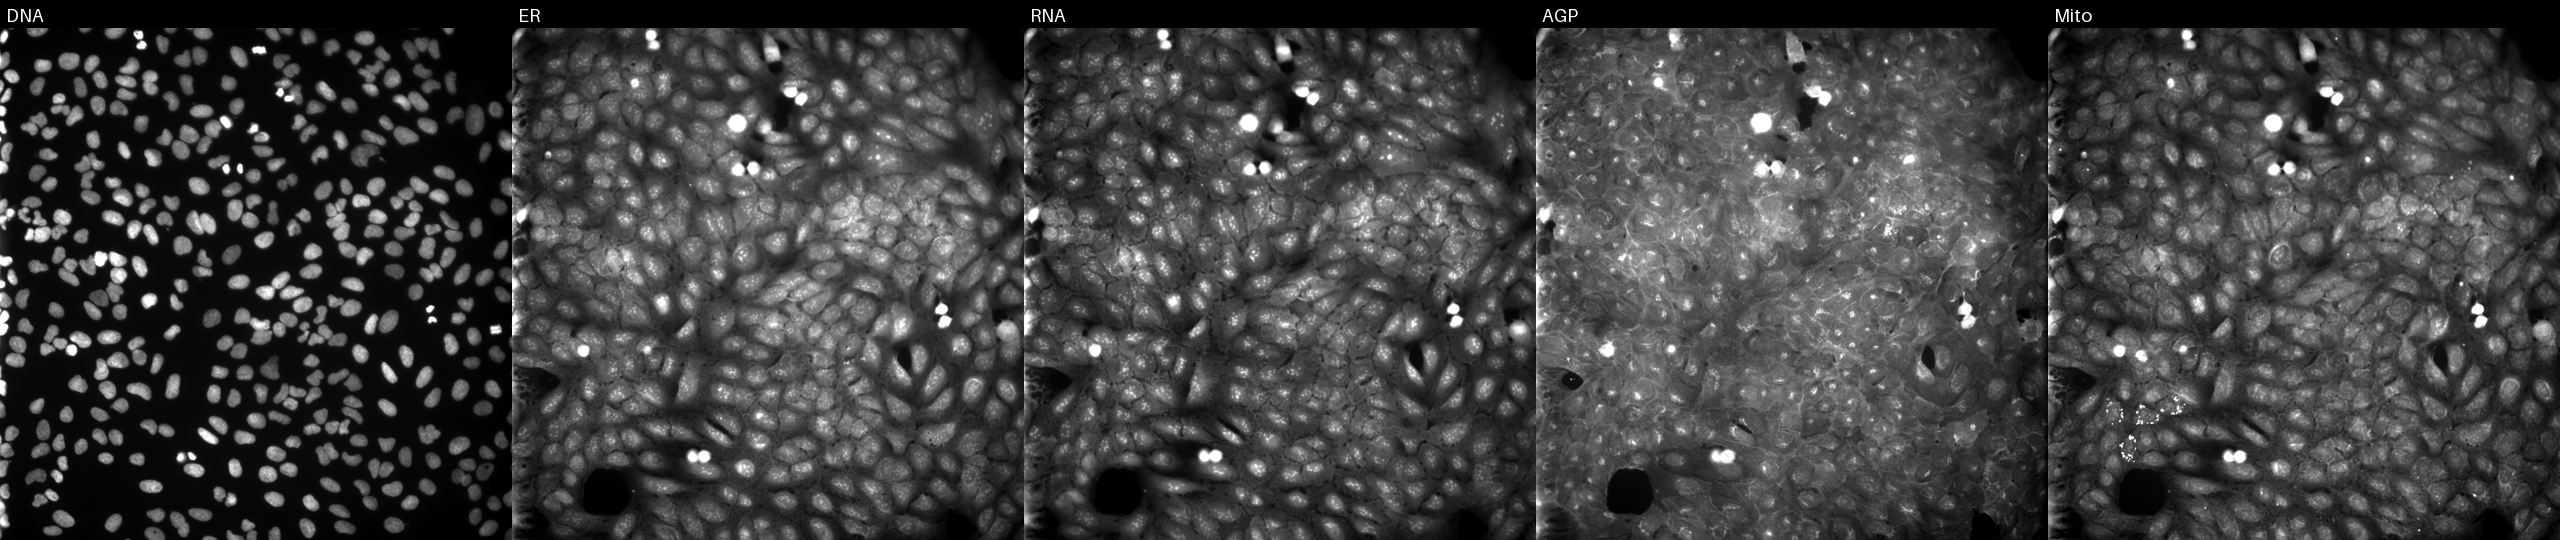
Panels show, left to right, DNA (nuclei); ER (endoplasmic reticulum); RNA (nucleoli and cytoplasmic RNA); AGP (actin cytoskeleton, Golgi, and plasma membrane); Mito (mitochondria). U2OS osteosarcoma cells perturbed with a small-molecule compound (InChIKey SWYQYBCSRUINMF-UHFFFAOYSA-N) [SMILES: Cc1ccccc1OCC(O)Cn1c(=N)[nH]c2c1c(=O)n(C)c(=O)n2C]. Cell Painting assay, JUMP-CP dataset.